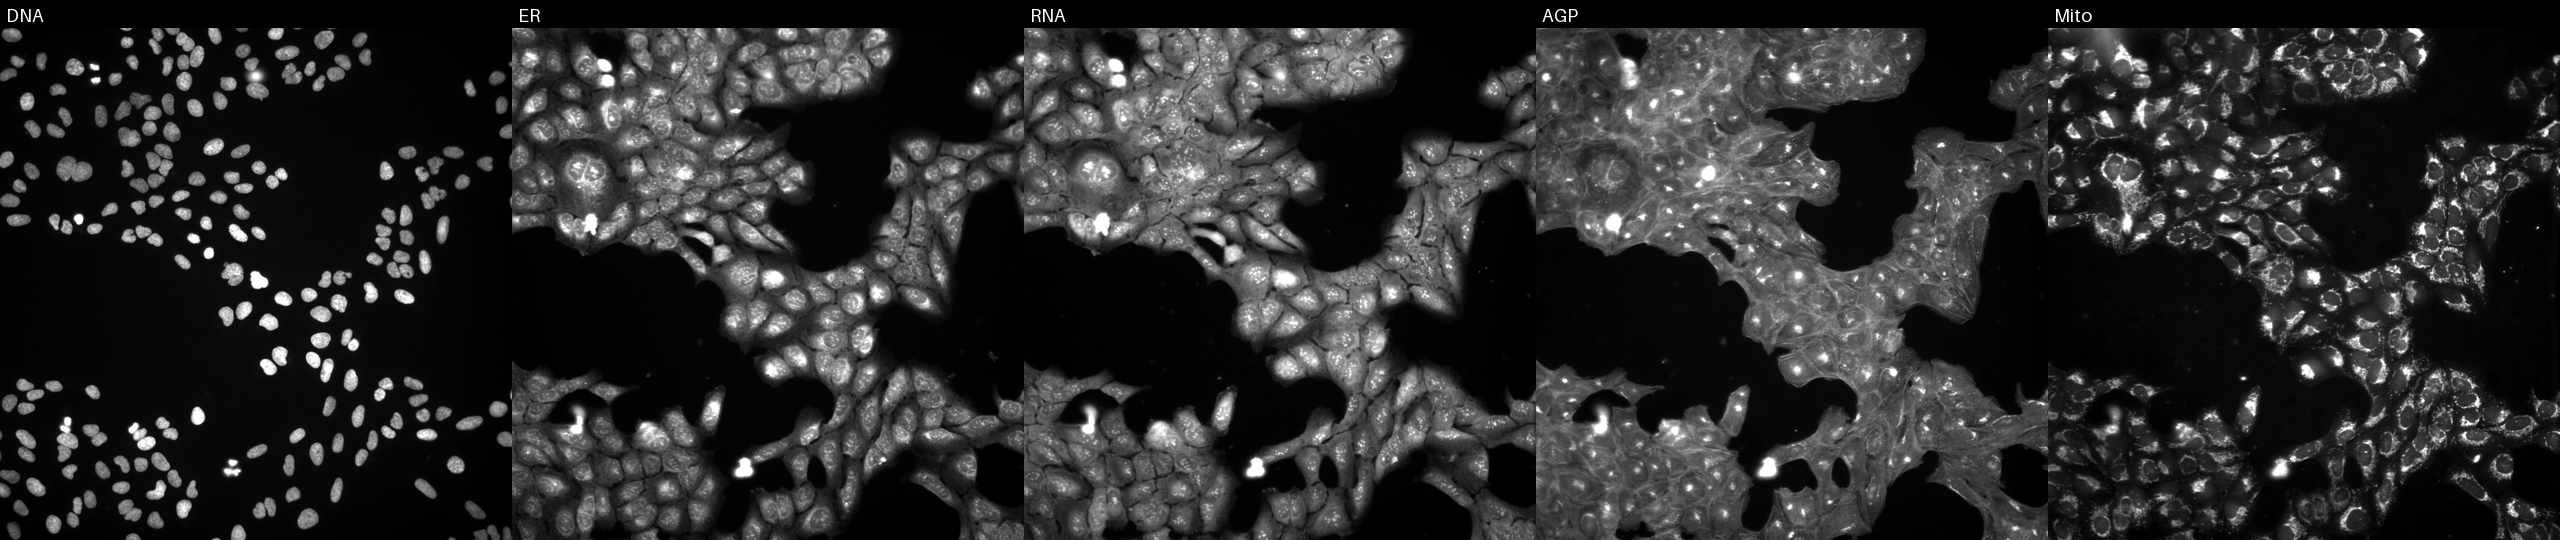
High-content fluorescence microscopy (Cell Painting). Cell line: U2OS. Perturbation: exposed to a small-molecule compound (InChIKey LKUJRCRMJTVDEE-UHFFFAOYSA-N) [SMILES: Cc1nc(SCC(=O)NC(C)(C)C)c2c(-c3cccs3)csc2n1] (JUMP id JCP2022_050066). The five panels, left to right, show DNA (nuclei); ER (endoplasmic reticulum); RNA (nucleoli and cytoplasmic RNA); AGP (actin cytoskeleton, Golgi, and plasma membrane); Mito (mitochondria). Source 3, plate BR5867b3, well M05.